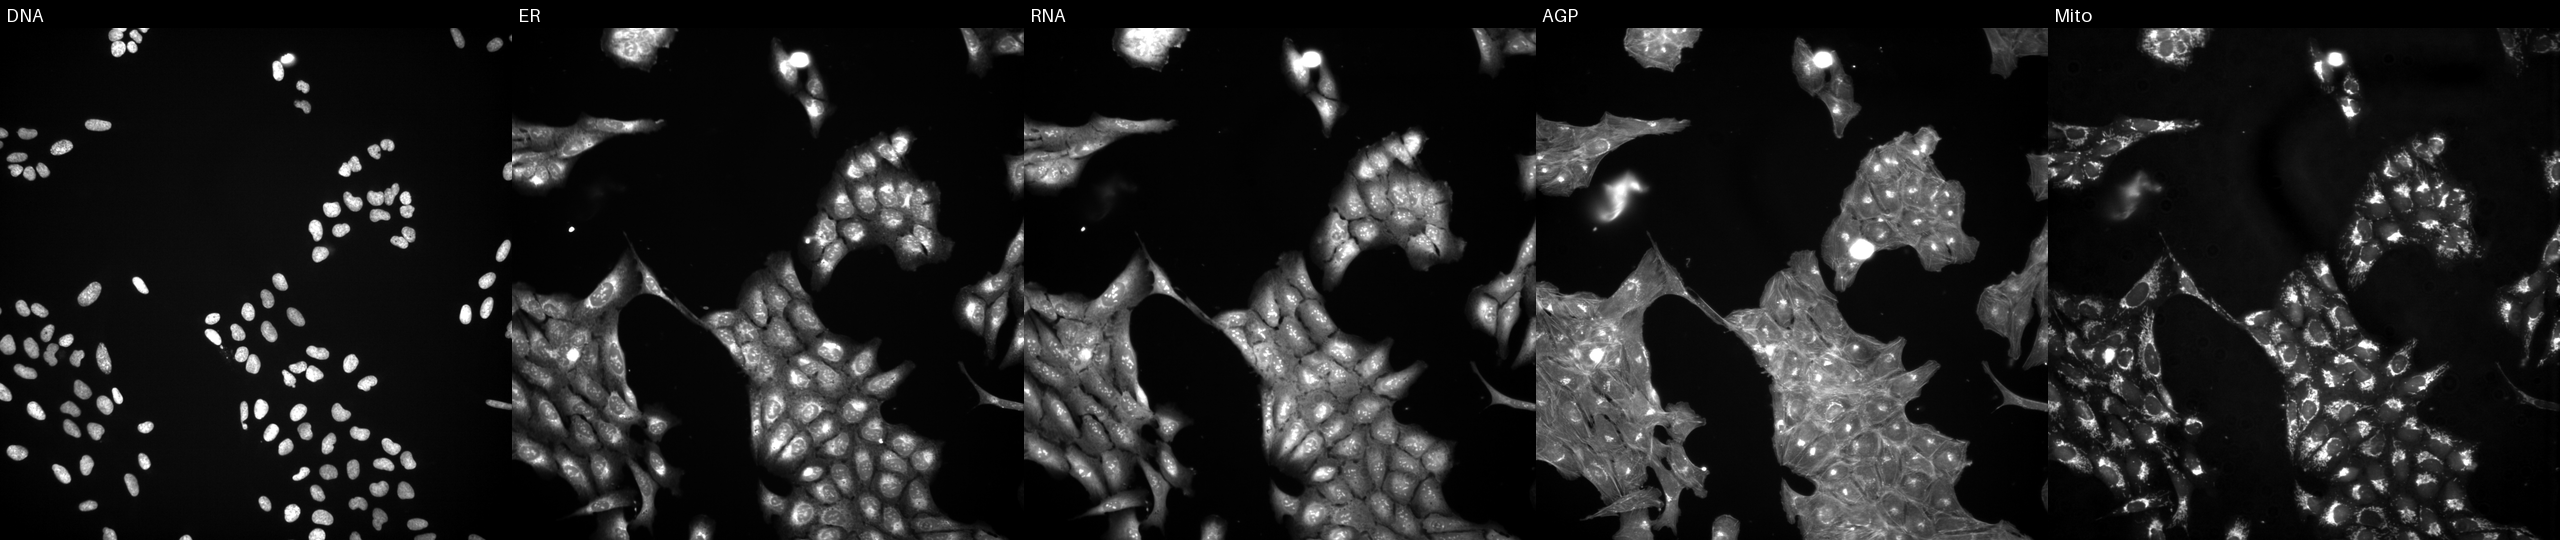
Channels (left→right): Hoechst 33342, concanavalin A, SYTO 14, phalloidin and WGA, MitoTracker. U2OS osteosarcoma cells exposed to a small-molecule compound (InChIKey MFDFERRIHVXMIY-UHFFFAOYSA-N) (JUMP id JCP2022_053734). Cell Painting assay, JUMP-CP dataset. Source 3, plate JCPQC053, well G23.